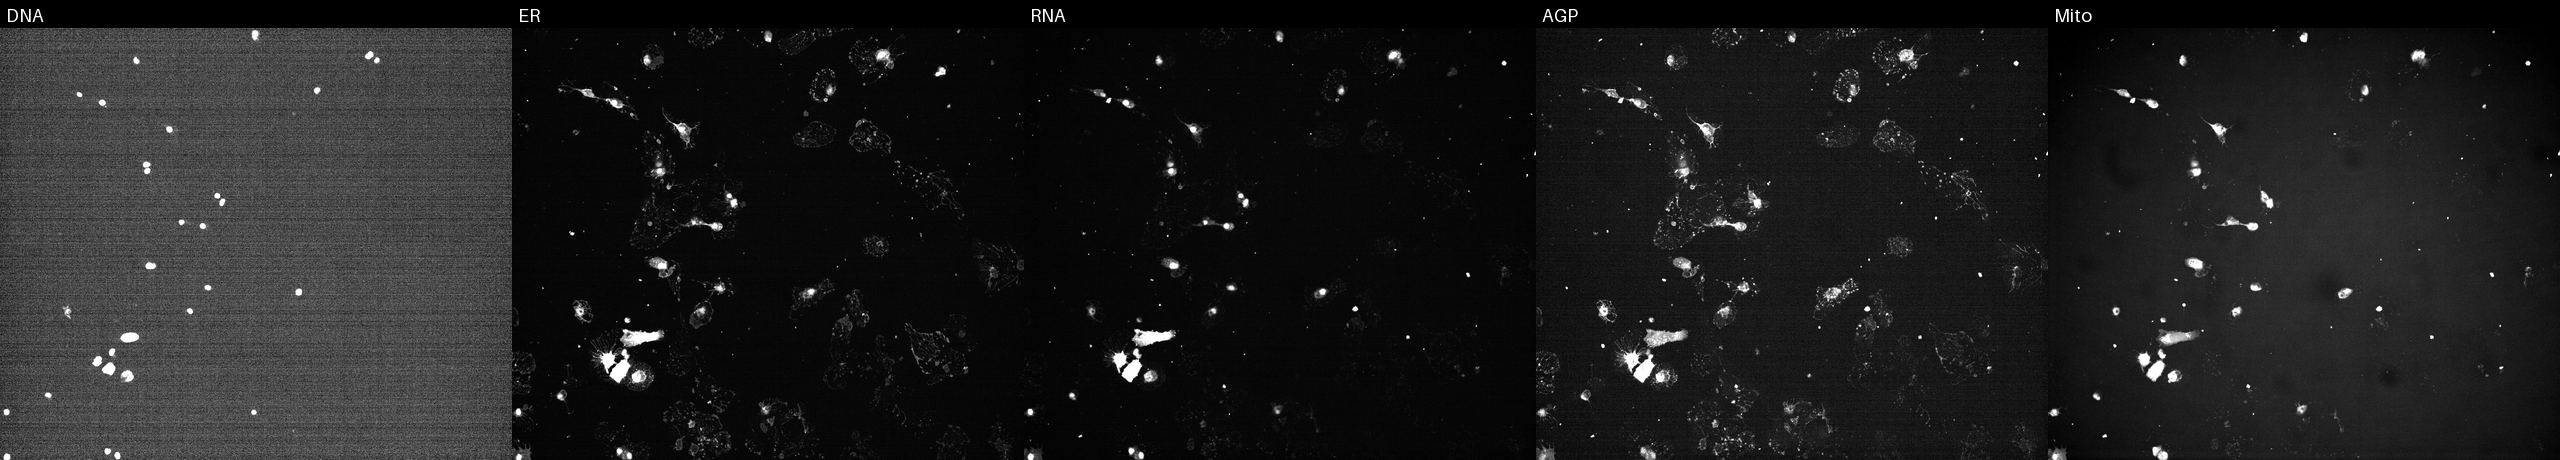
Channels (left→right): DNA, ER, RNA, AGP, and Mito. U2OS osteosarcoma cells perturbed with a small-molecule compound [SMILES: O=C1C(=NCCN2CCOCC2)C(Cl)C(=O)c2cccnc21]. Cell Painting assay, JUMP-CP dataset. Source 7, plate CP2-SC1-25, well D08.